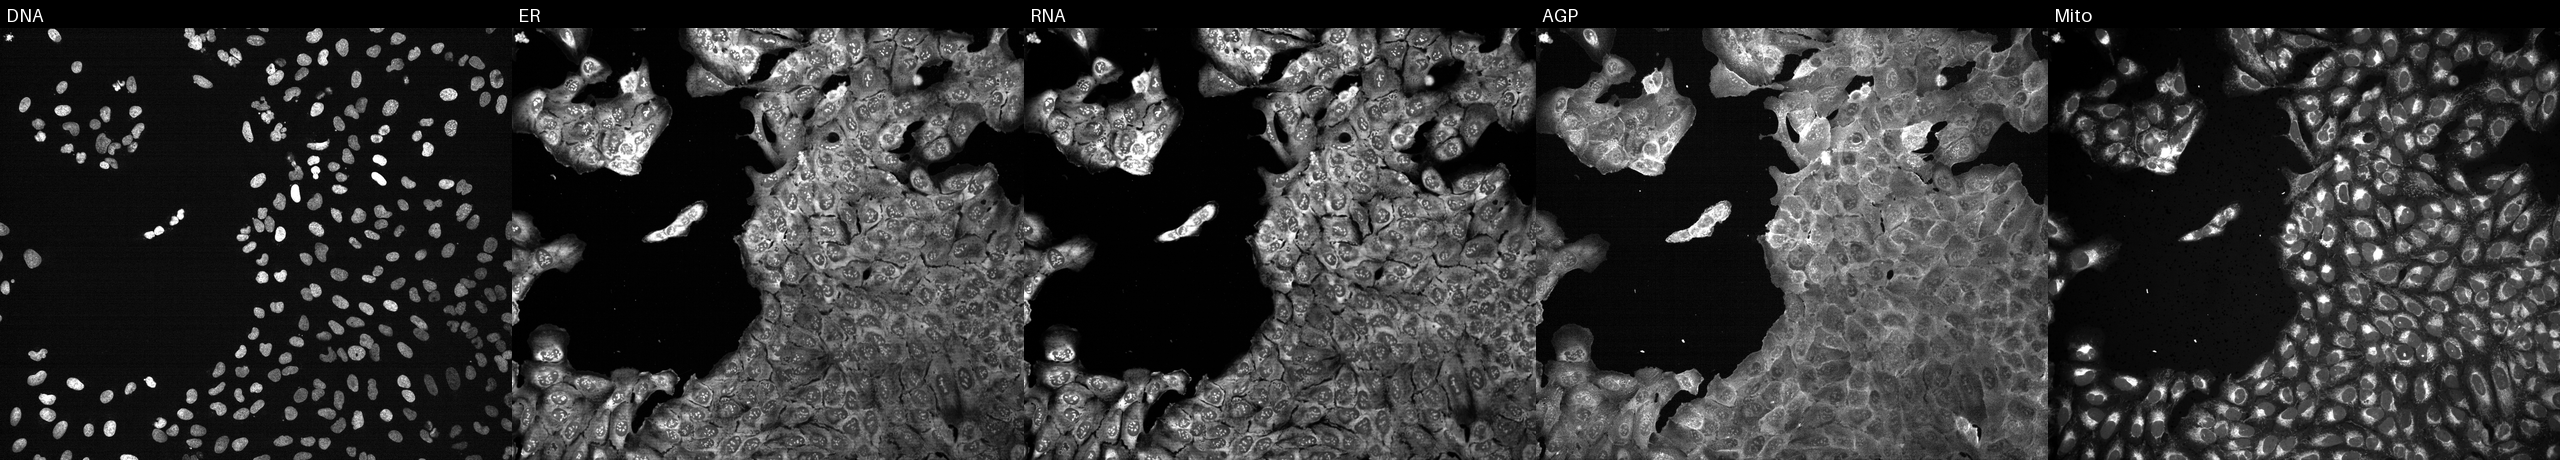
High-content fluorescence microscopy (Cell Painting). Cell line: U2OS. Perturbation: with POLD4 knocked out by CRISPR (JUMP id JCP2022_805326). Panels show, left to right, Hoechst 33342, concanavalin A, SYTO 14, phalloidin and WGA, MitoTracker. Source 13, plate CP-CC9-R2-02, well C21.